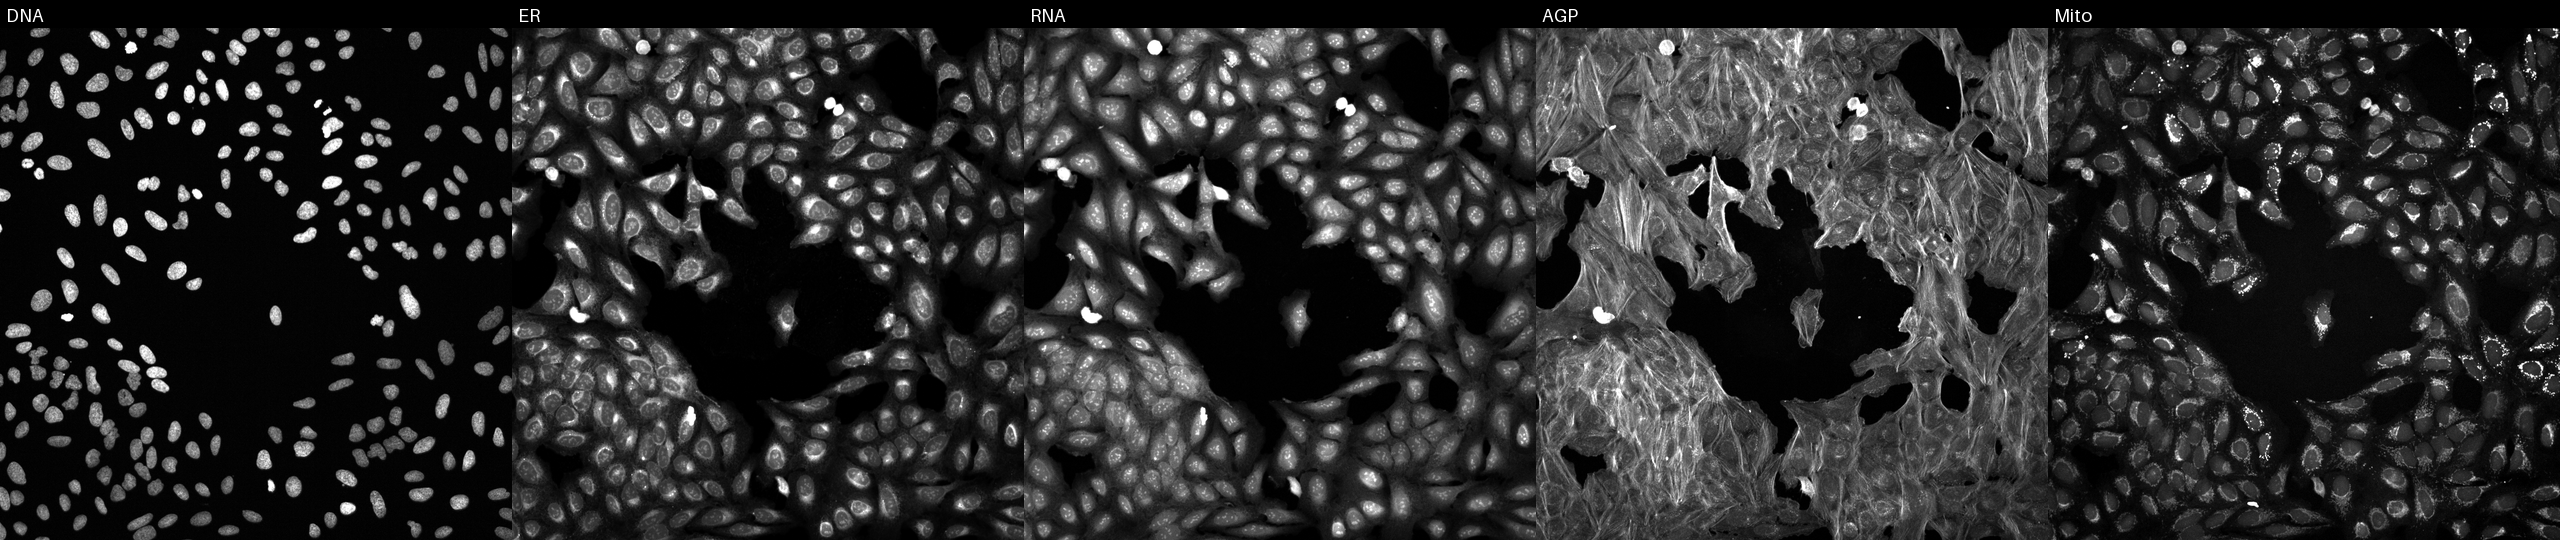
JUMP Cell Painting — COMPOUND plate. U2OS cells exposed to the positive-control compound quinidine. Channels (left→right): Hoechst 33342, concanavalin A, SYTO 14, phalloidin and WGA, MitoTracker.